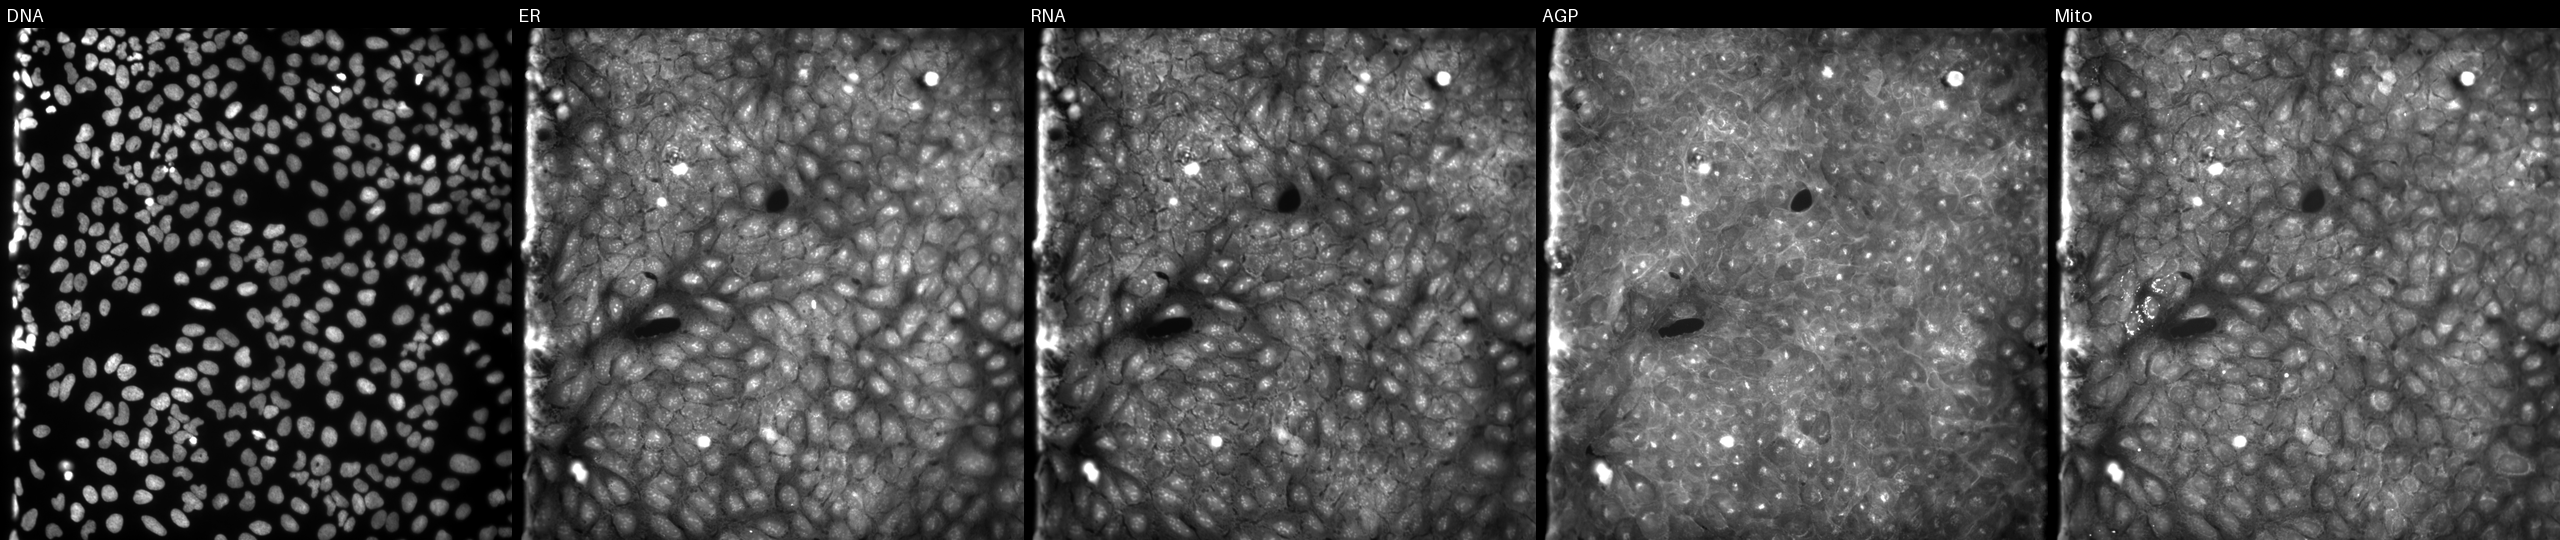
JUMP Cell Painting — COMPOUND plate. U2OS cells treated with a small-molecule compound (InChIKey NVLSIZITFJRWPY-UHFFFAOYSA-N) (JUMP id JCP2022_061618). The five panels, left to right, show Hoechst 33342, concanavalin A, SYTO 14, phalloidin and WGA, MitoTracker.